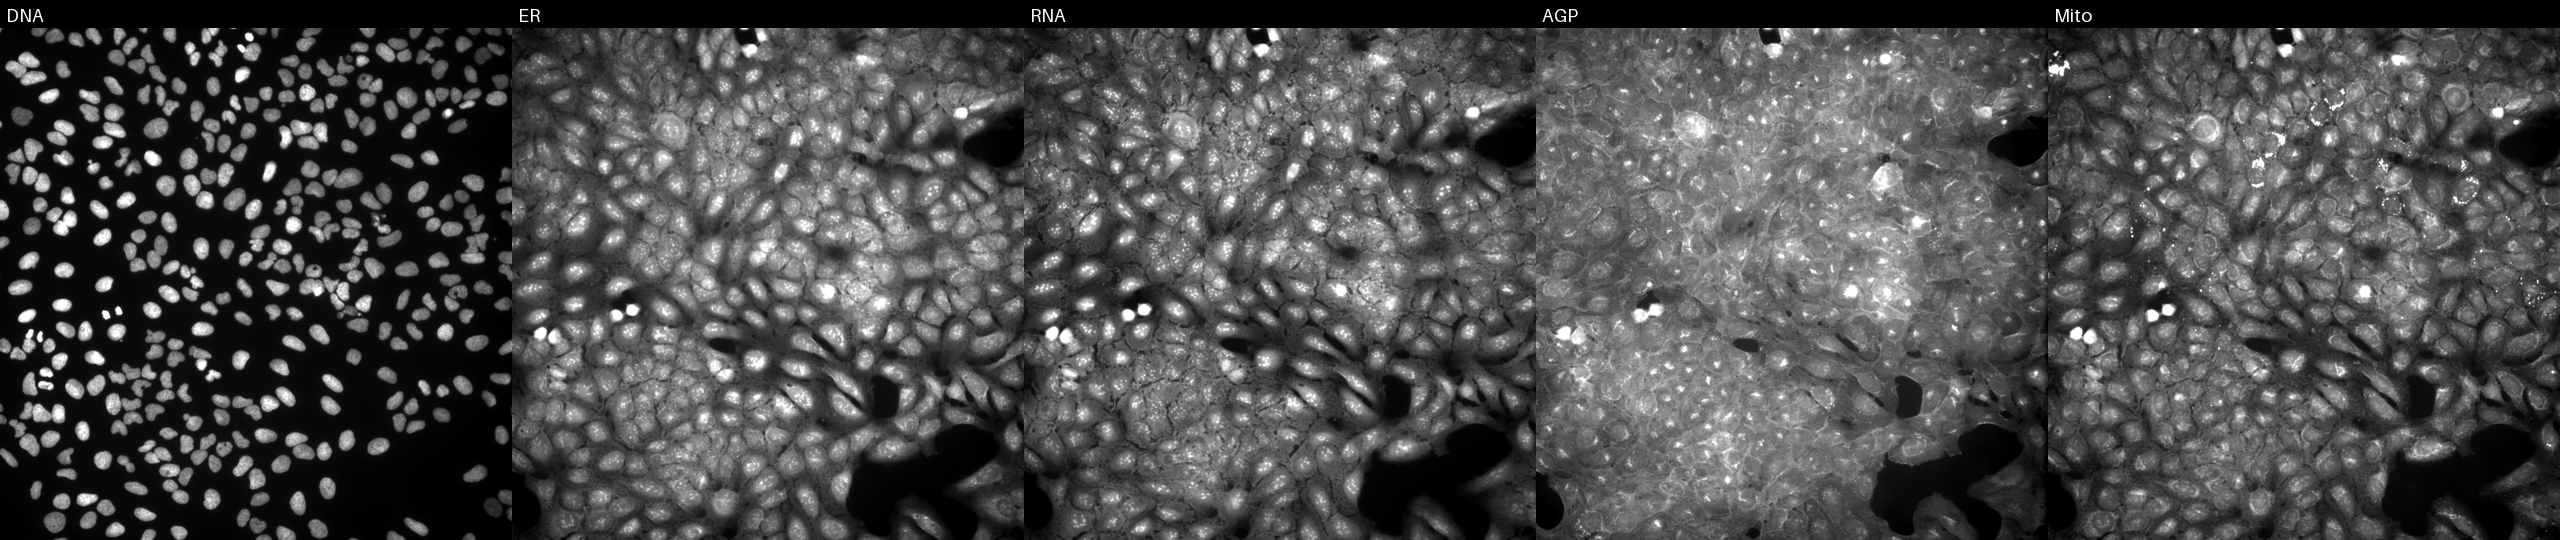
U2OS cells, Cell Painting assay, exposed to a small-molecule compound (InChIKey SFMONPNXAMKQMY-UHFFFAOYSA-N). From left to right: DNA, ER, RNA, AGP, and Mito. Each panel is percentile-stretched 16-bit fluorescence.